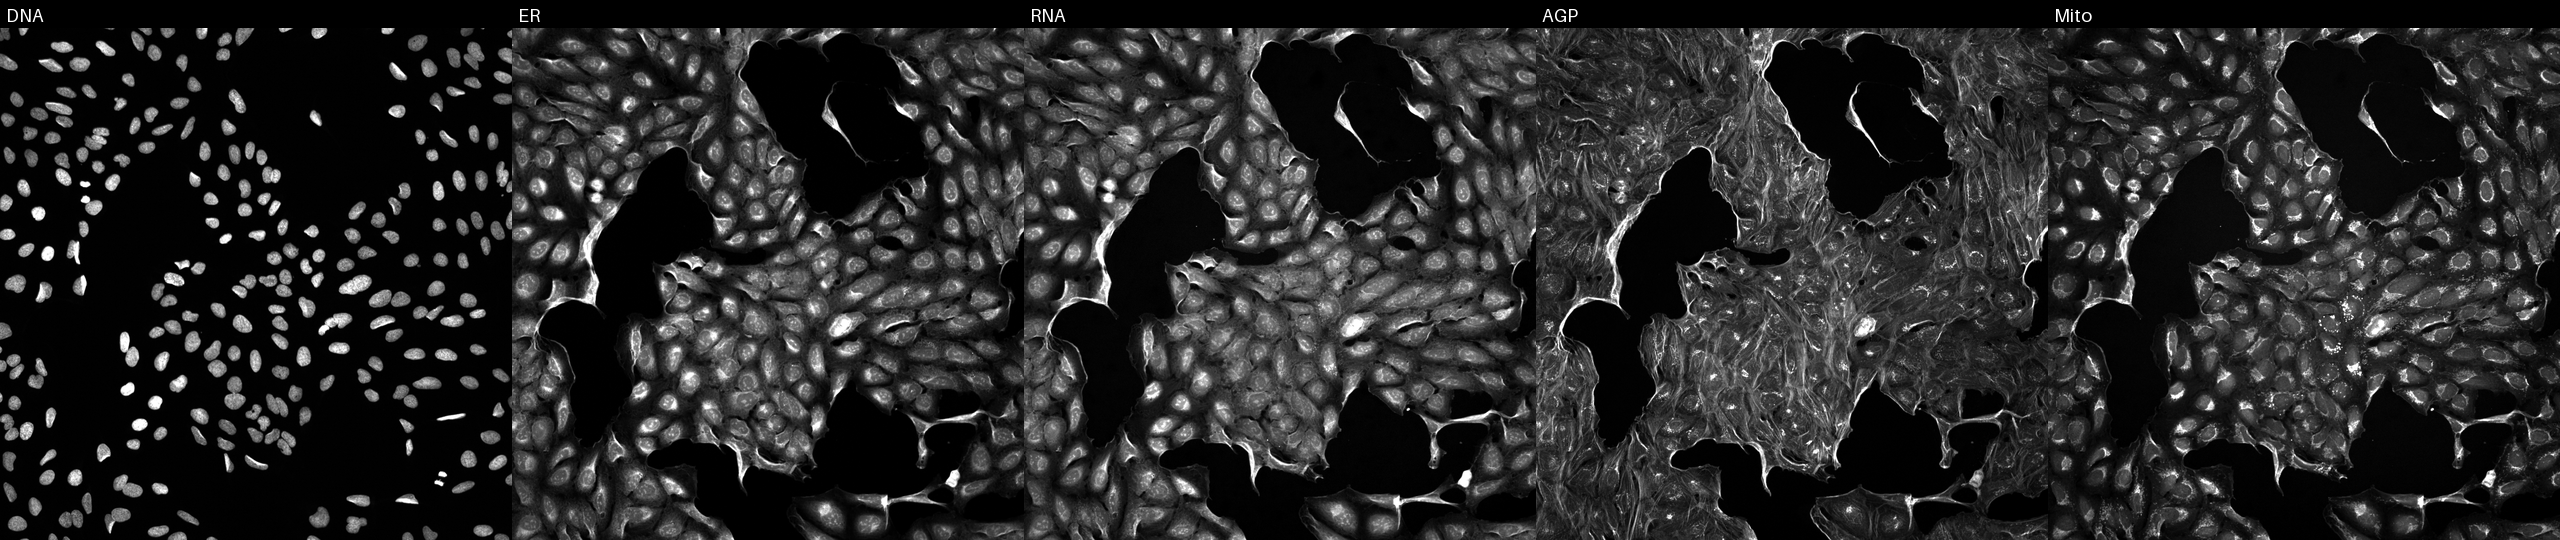
U2OS cells, Cell Painting assay, perturbed with a small-molecule compound (InChIKey BYBLEWFAAKGYCD-UHFFFAOYSA-N). Panels show, left to right, DNA (nuclei); ER (endoplasmic reticulum); RNA (nucleoli and cytoplasmic RNA); AGP (actin cytoskeleton, Golgi, and plasma membrane); Mito (mitochondria). Each panel is percentile-stretched 16-bit fluorescence.